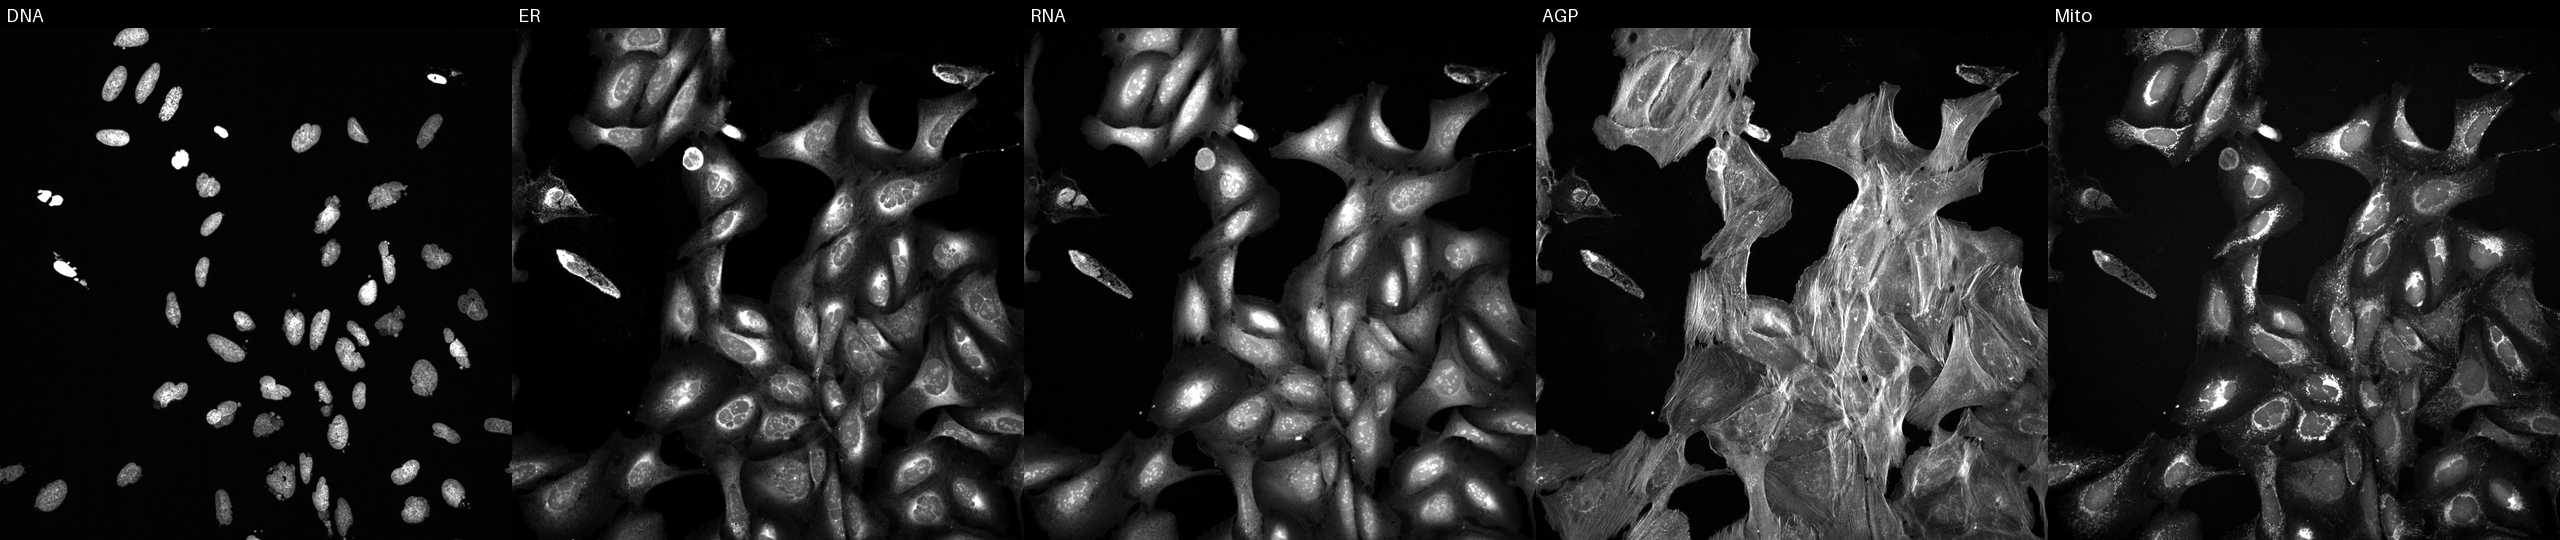
U2OS cells, Cell Painting assay, exposed to a small-molecule compound [SMILES: COC(C(=O)n1cc2[nH][nH]c(=NC(O)c3ccc(N4CCN(C)CC4)cc3)c2c1)c1ccccc1] (JUMP id JCP2022_046462). Panels show, left to right, DNA (nuclei); ER (endoplasmic reticulum); RNA (nucleoli and cytoplasmic RNA); AGP (actin cytoskeleton, Golgi, and plasma membrane); Mito (mitochondria). Each panel is percentile-stretched 16-bit fluorescence.